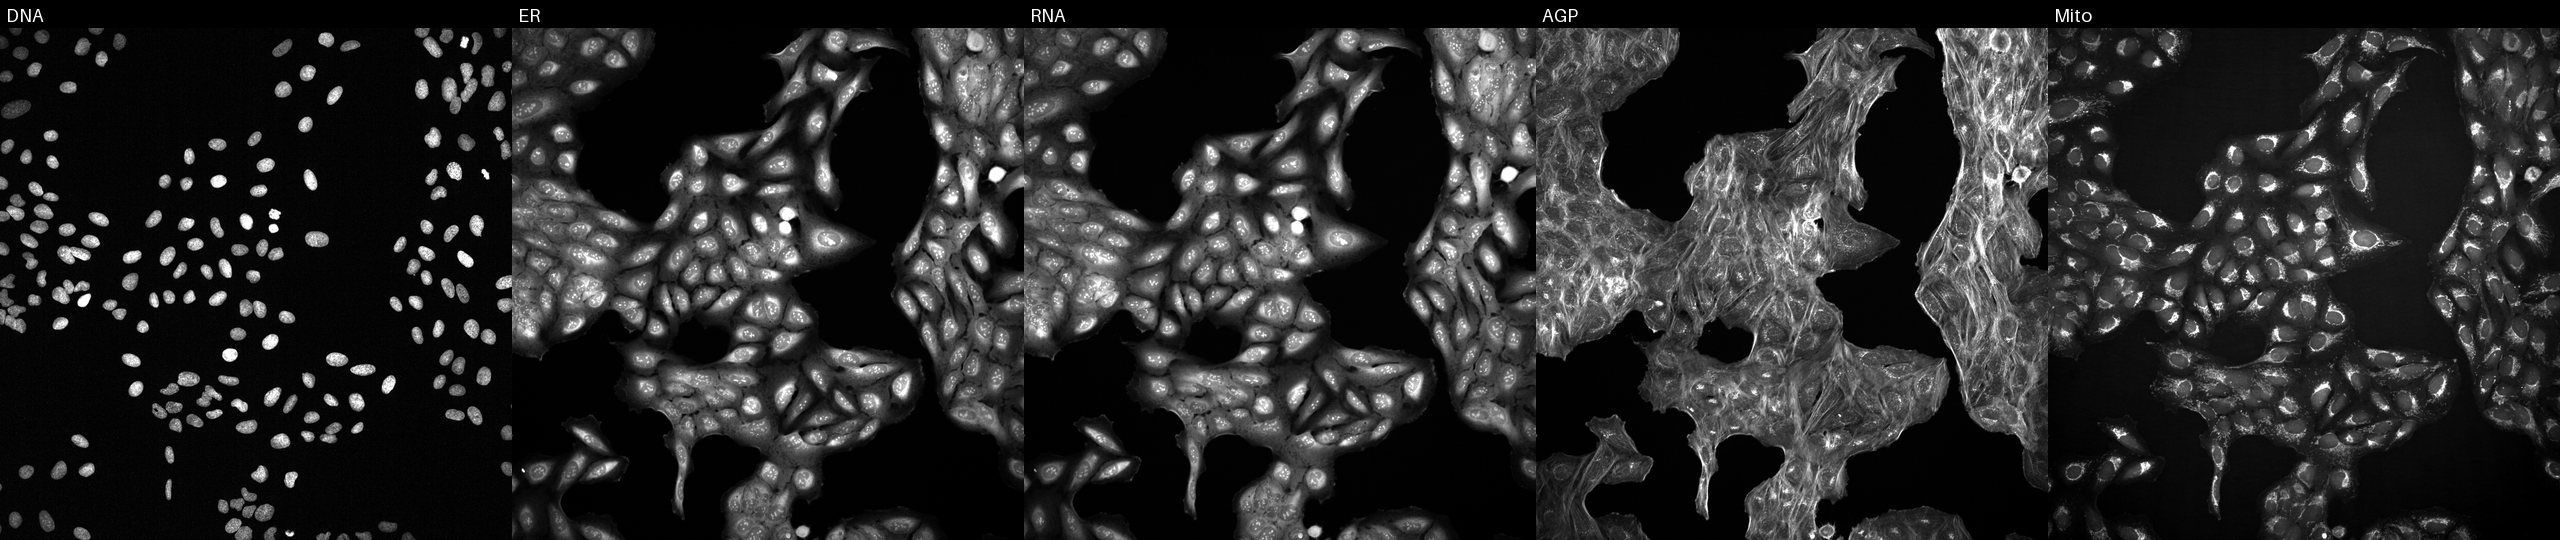
JUMP Cell Painting — COMPOUND plate. U2OS cells with an unidentified perturbation (not annotated in JUMP metadata). From left to right: DNA, ER, RNA, AGP, and Mito.